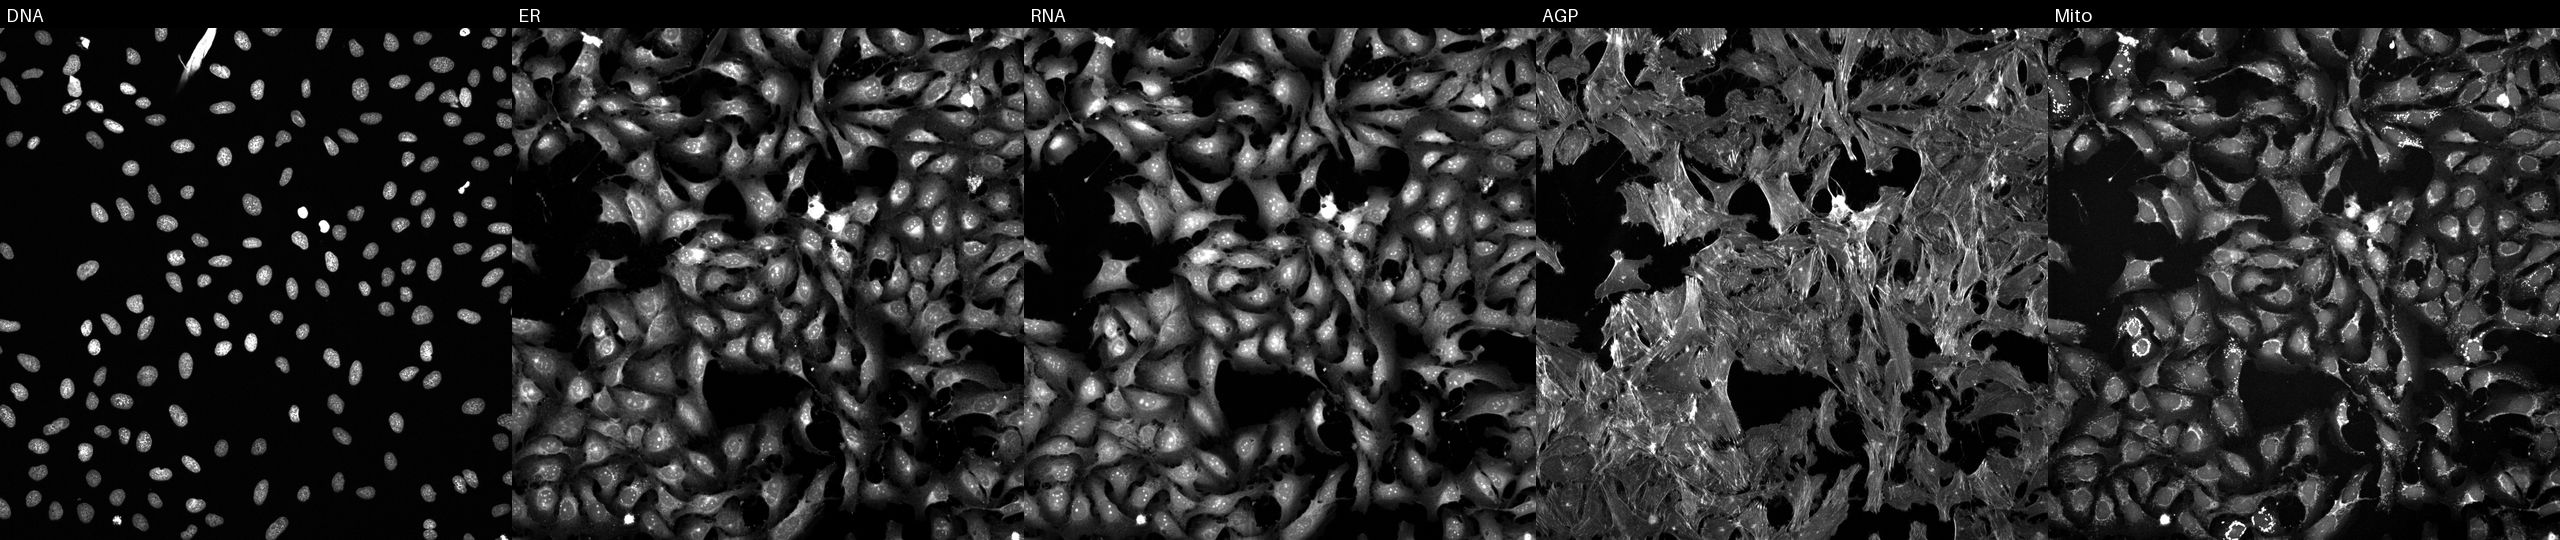
The five panels, left to right, show DNA (nuclei); ER (endoplasmic reticulum); RNA (nucleoli and cytoplasmic RNA); AGP (actin cytoskeleton, Golgi, and plasma membrane); Mito (mitochondria). U2OS osteosarcoma cells treated with FK-866 (positive-control compound) (JUMP id JCP2022_046054). Cell Painting assay, JUMP-CP dataset. Source 6, plate 110000293083, well P24.